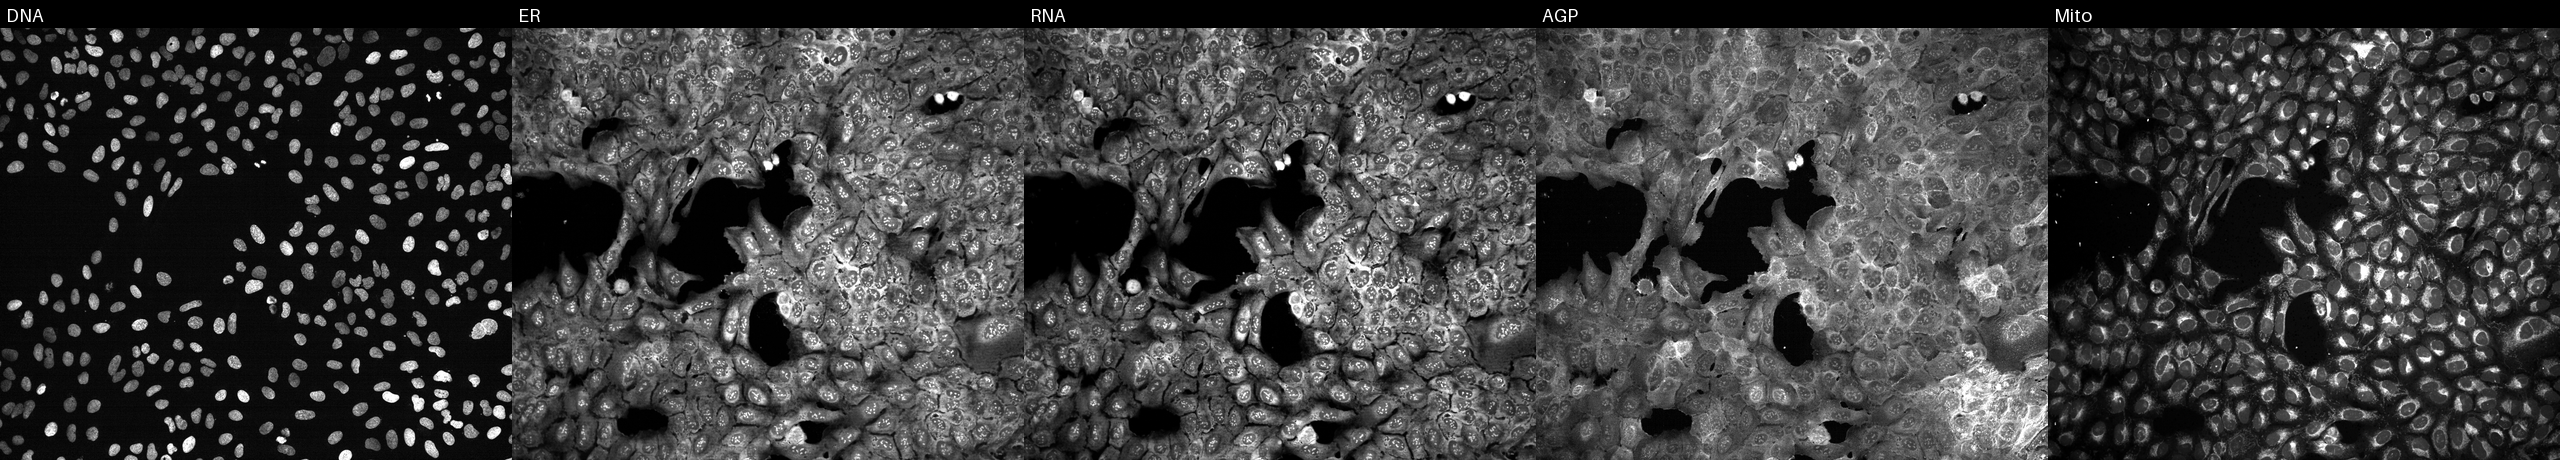
Channels (left→right): Hoechst 33342, concanavalin A, SYTO 14, phalloidin and WGA, MitoTracker. U2OS osteosarcoma cells following CRISPR knockout of HDC. Cell Painting assay, JUMP-CP dataset.